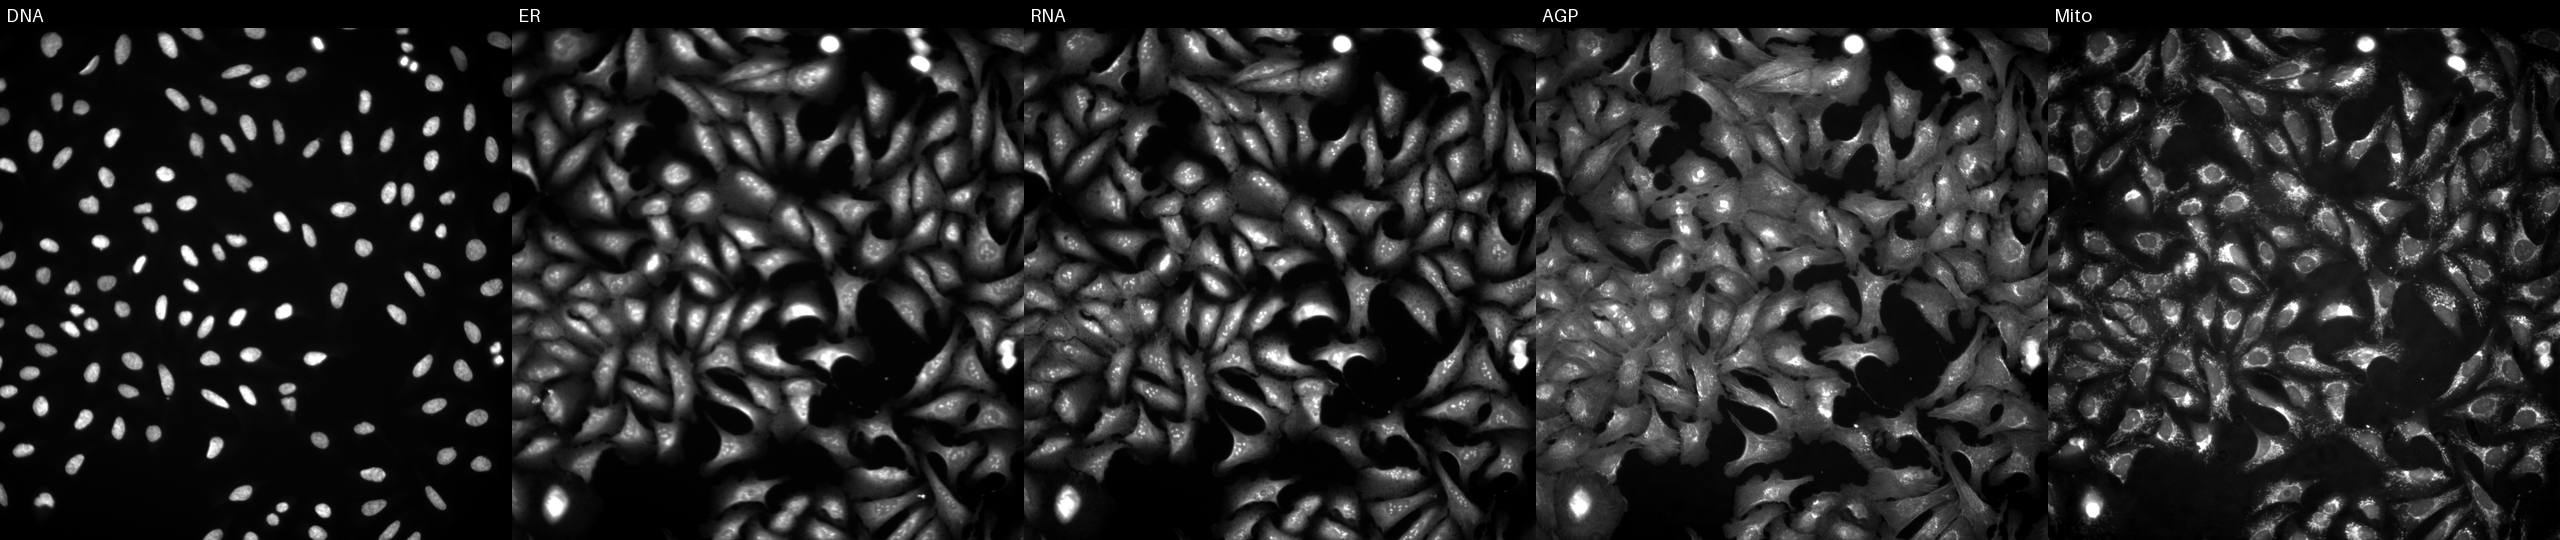
Five-channel Cell Painting image of U2OS cells transduced with an ORF construct for HAUS3. Channels (left→right): DNA, ER, RNA, AGP, and Mito.